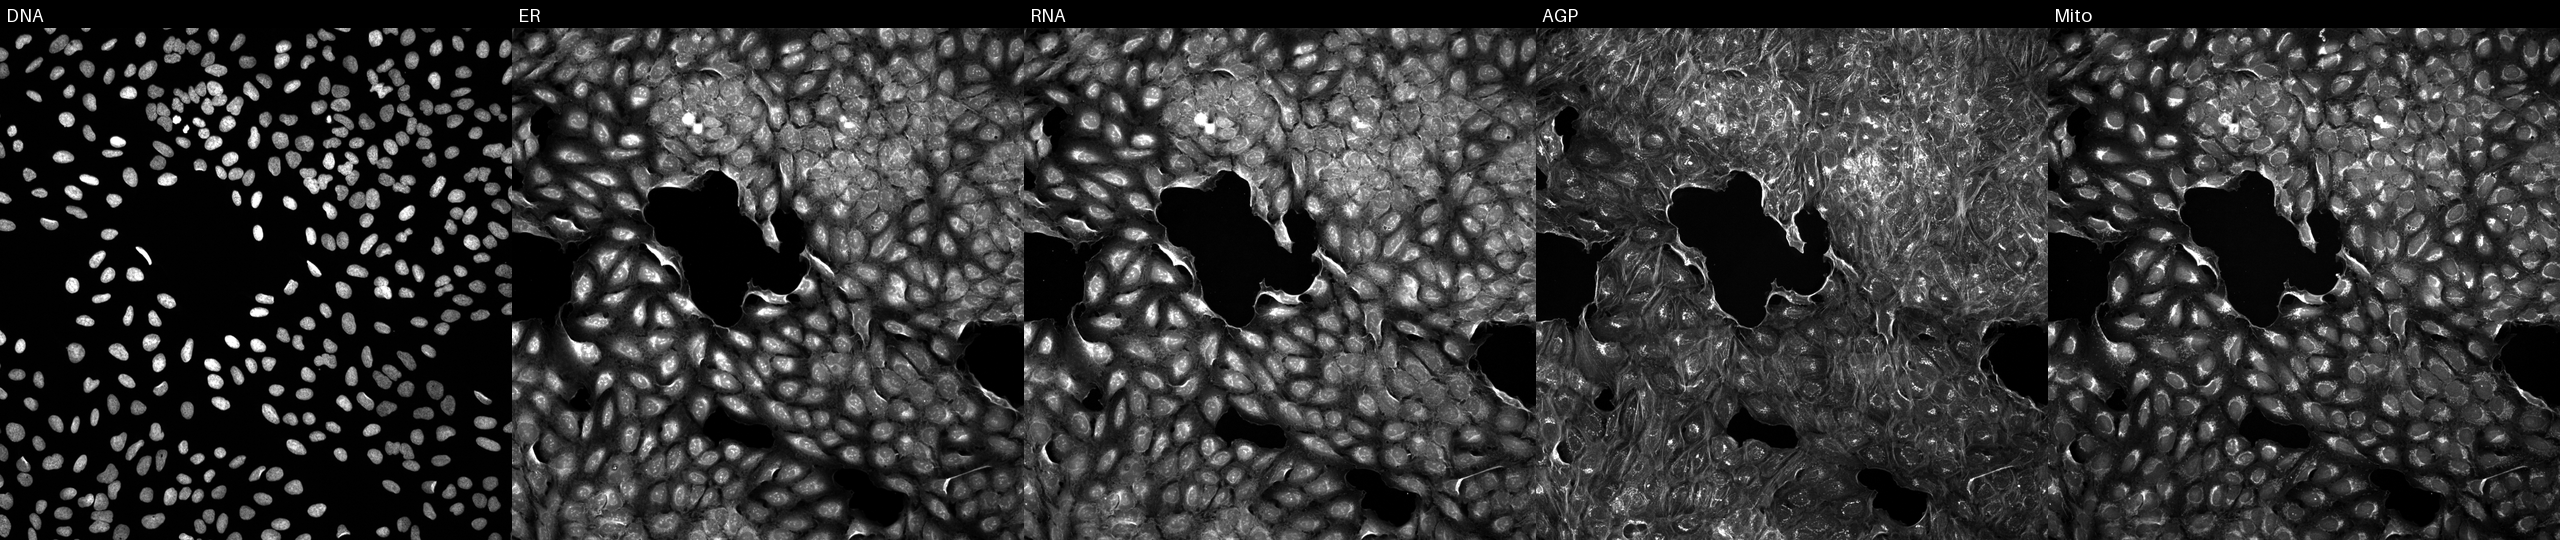
Five-channel Cell Painting image of U2OS cells treated with a small-molecule compound (JUMP id JCP2022_012912). From left to right: DNA (nuclei); ER (endoplasmic reticulum); RNA (nucleoli and cytoplasmic RNA); AGP (actin cytoskeleton, Golgi, and plasma membrane); Mito (mitochondria). Source 5, plate APTJUM106, well K11.